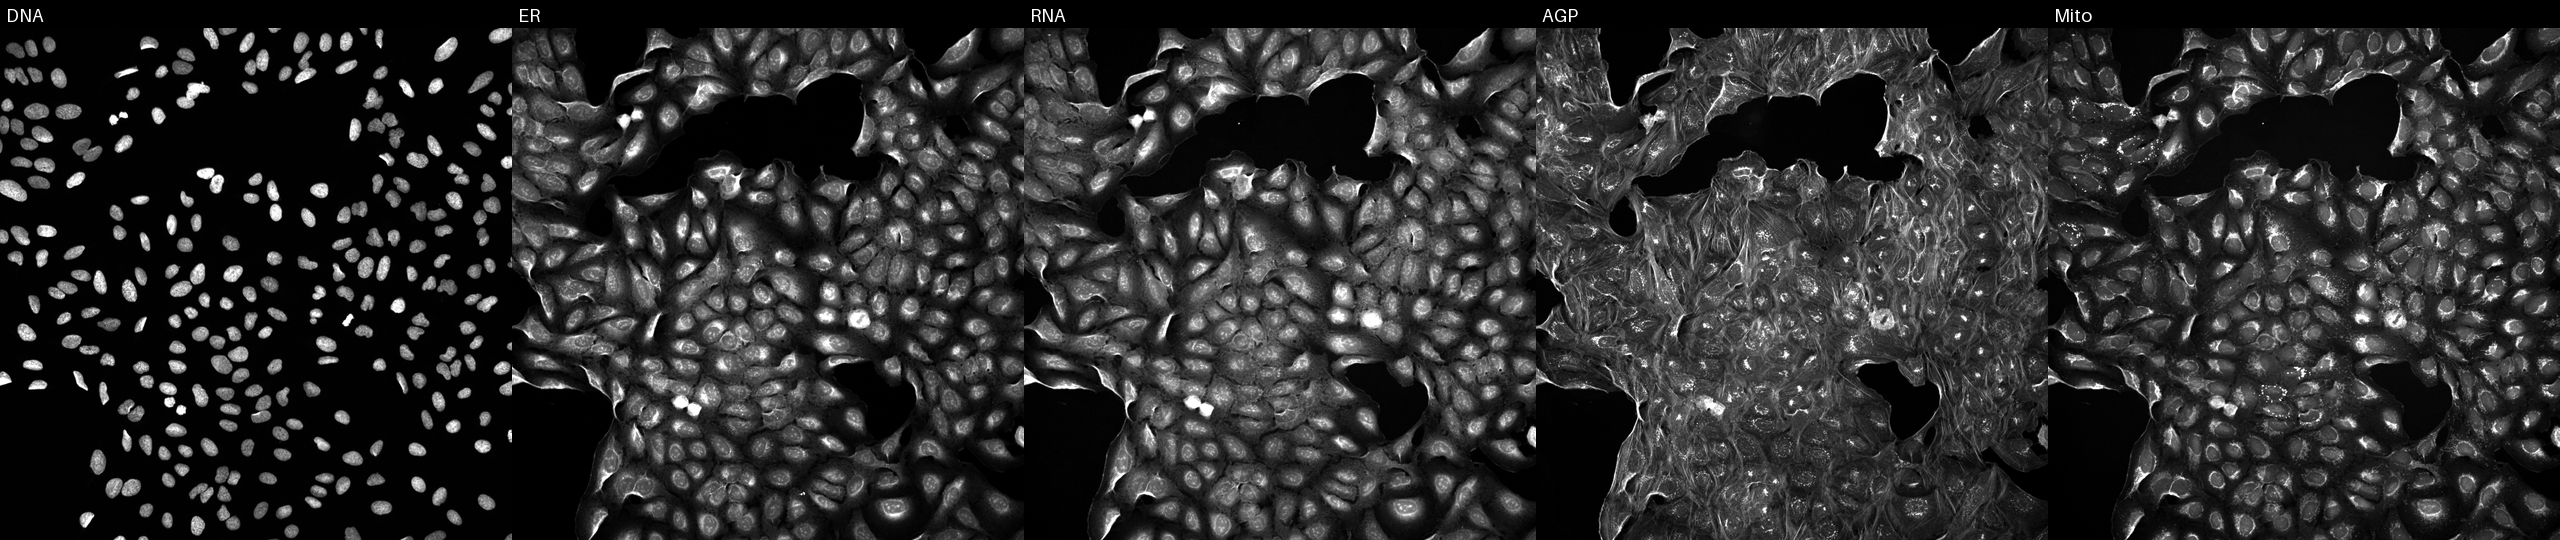
The five panels, left to right, show DNA (nuclei); ER (endoplasmic reticulum); RNA (nucleoli and cytoplasmic RNA); AGP (actin cytoskeleton, Golgi, and plasma membrane); Mito (mitochondria). U2OS osteosarcoma cells exposed to DMSO alone as a negative control (JUMP id JCP2022_033924). Cell Painting assay, JUMP-CP dataset.